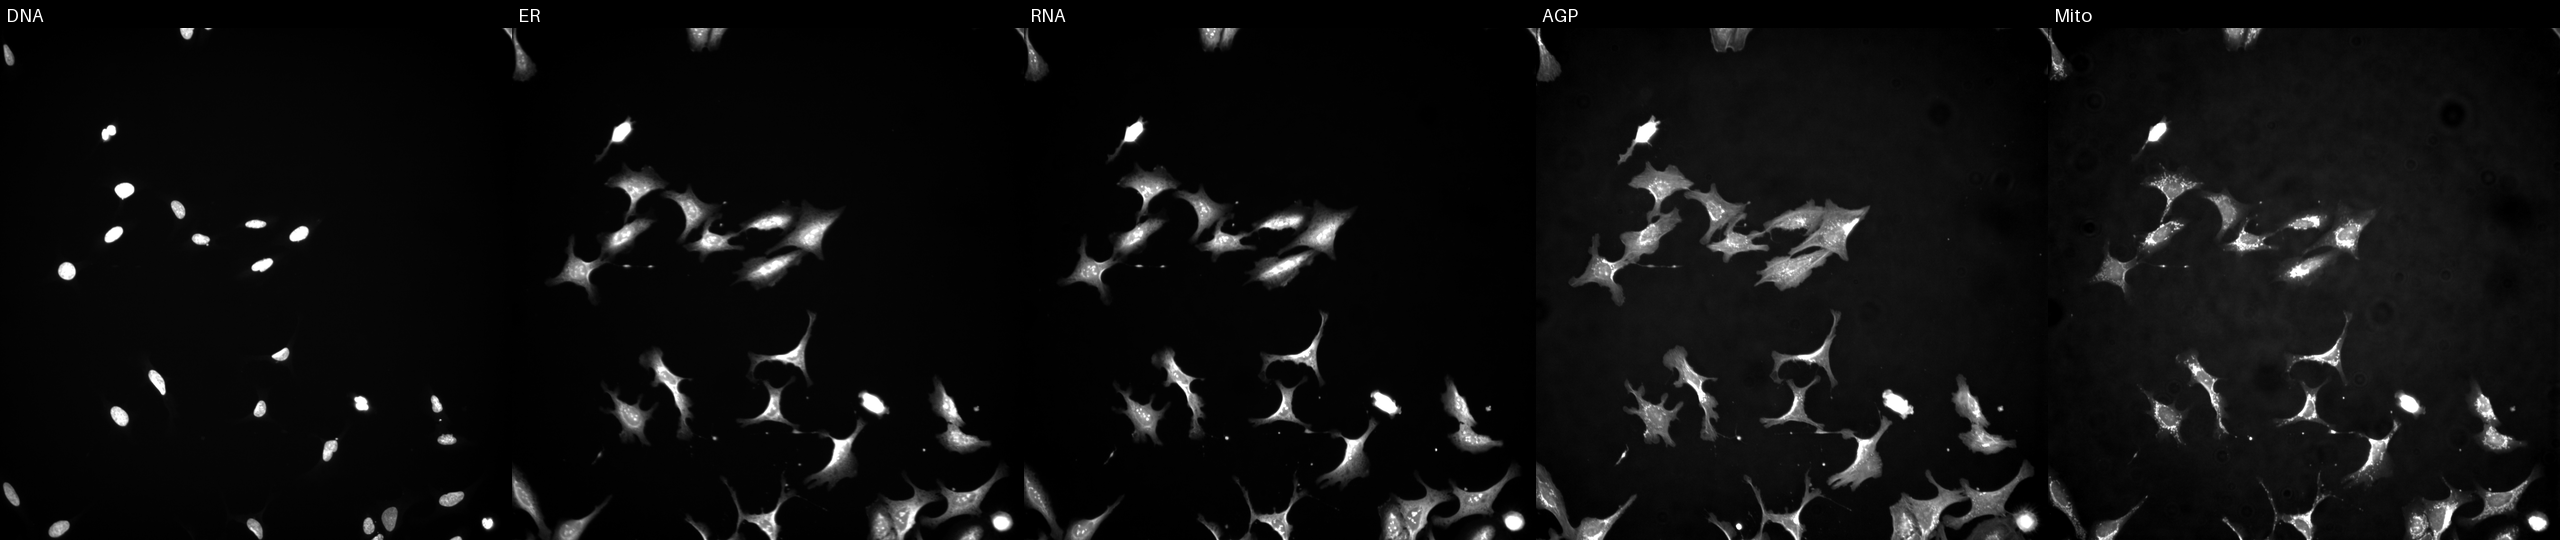
High-content fluorescence microscopy (Cell Painting). Cell line: U2OS. Perturbation: transduced with an ORF construct for CDK3 (JUMP id JCP2022_913606). From left to right: Hoechst 33342, concanavalin A, SYTO 14, phalloidin and WGA, MitoTracker.